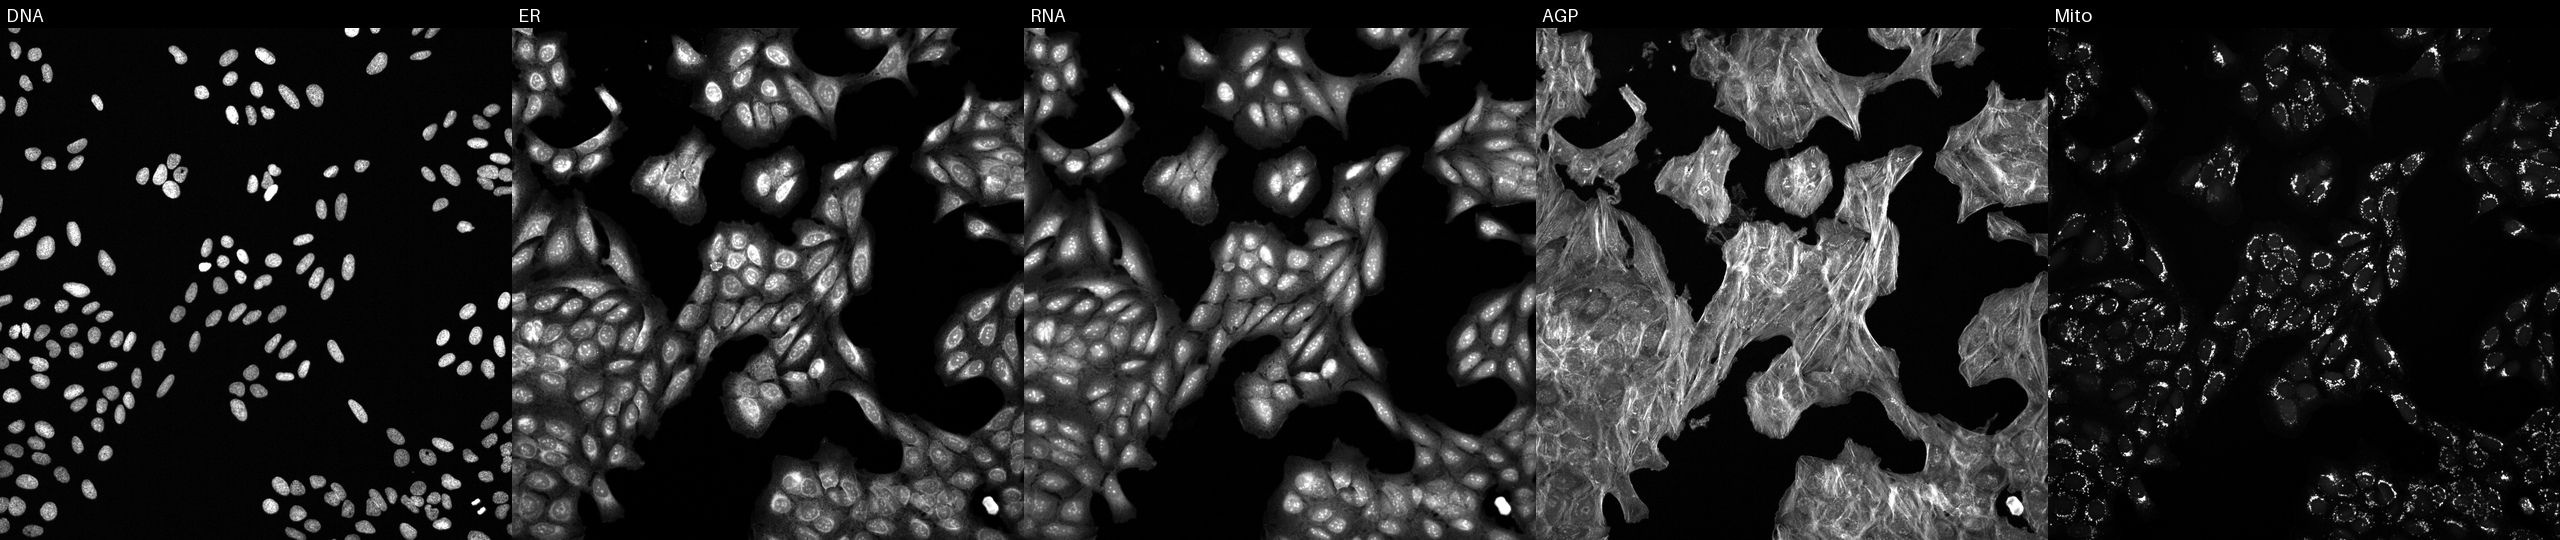
JUMP Cell Painting — TARGET2 plate. U2OS cells perturbed with a small-molecule compound. Channels (left→right): DNA (nuclei); ER (endoplasmic reticulum); RNA (nucleoli and cytoplasmic RNA); AGP (actin cytoskeleton, Golgi, and plasma membrane); Mito (mitochondria). Source 6, plate 110000293093, well B09.